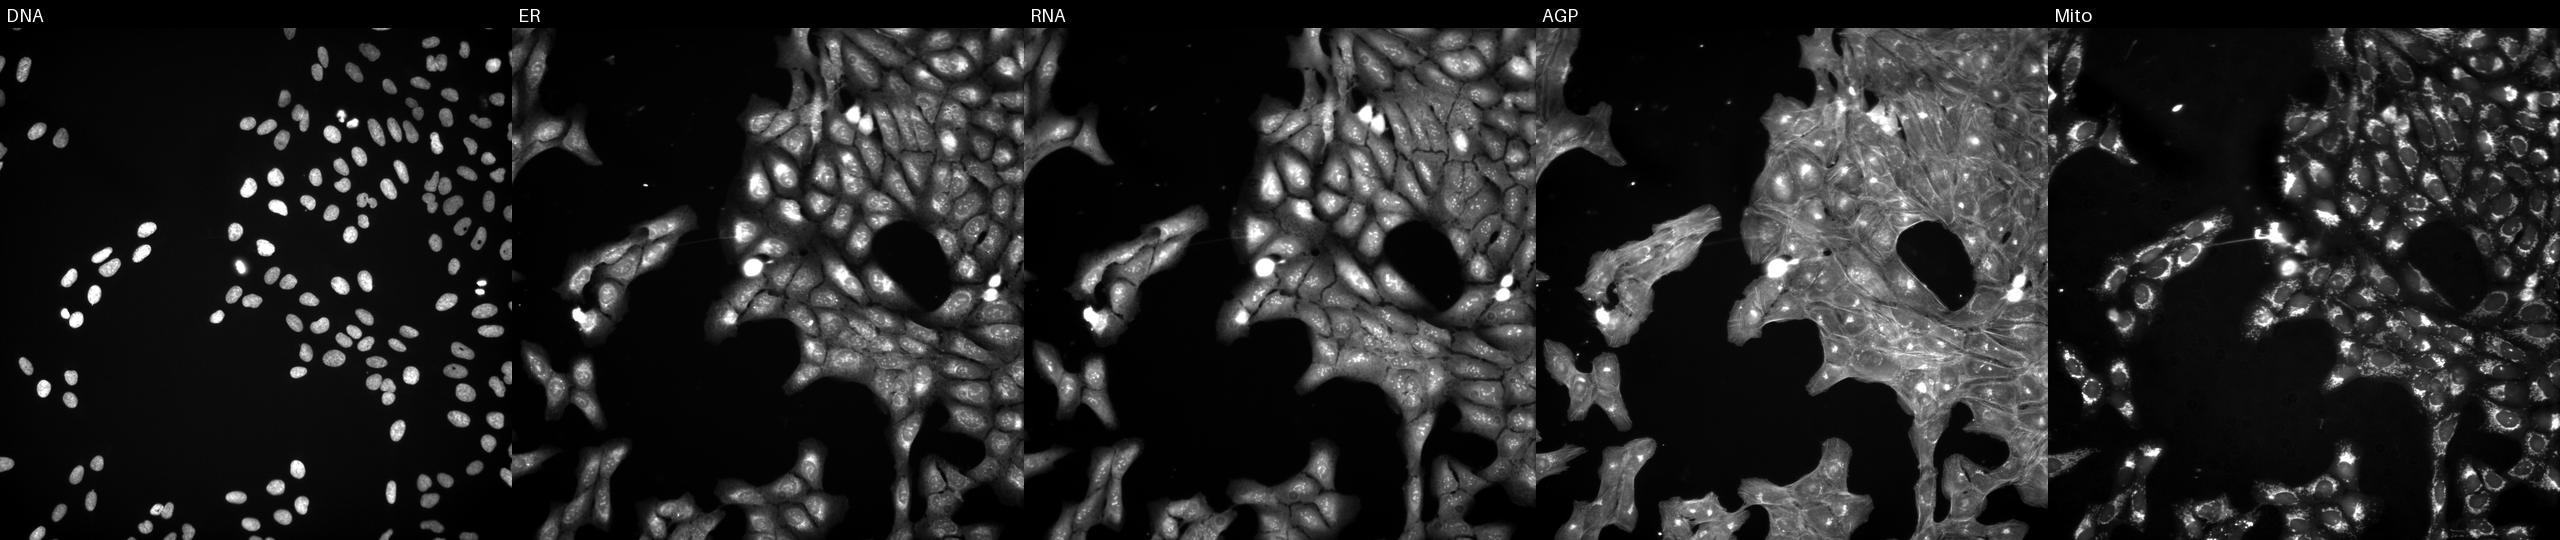
U2OS cells, Cell Painting assay, treated with a small-molecule compound (InChIKey FHPOTBQOUBMMCI-UHFFFAOYSA-N). From left to right: DNA (nuclei); ER (endoplasmic reticulum); RNA (nucleoli and cytoplasmic RNA); AGP (actin cytoskeleton, Golgi, and plasma membrane); Mito (mitochondria). Each panel is percentile-stretched 16-bit fluorescence.